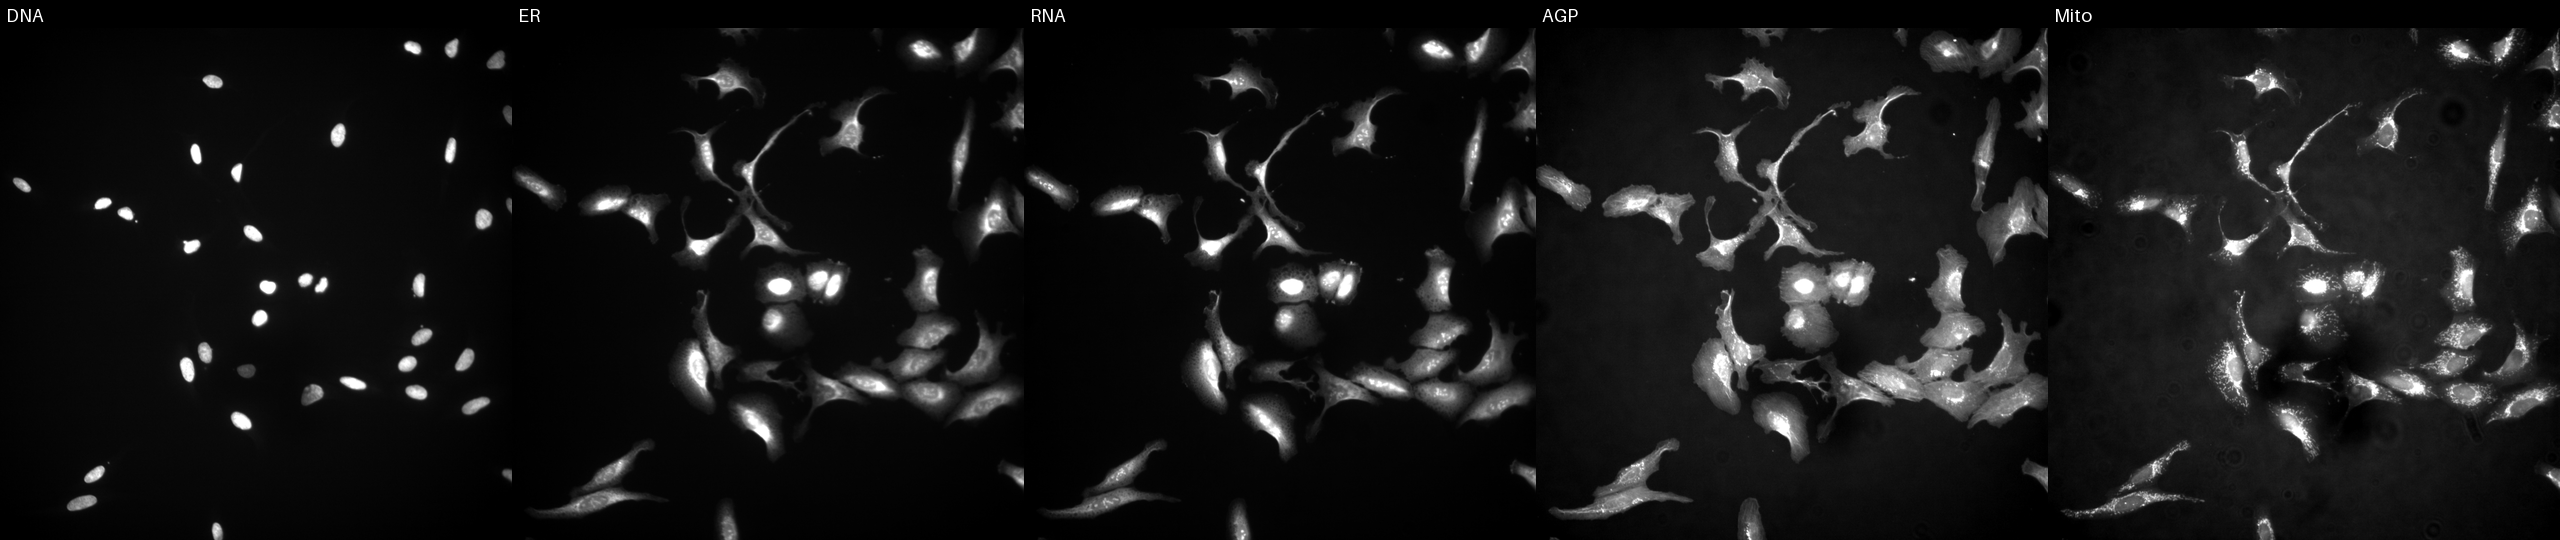
High-content fluorescence microscopy (Cell Painting). Cell line: U2OS. Perturbation: transduced with an ORF construct for DGKE (JUMP id JCP2022_913056). The five panels, left to right, show DNA, ER, RNA, AGP, and Mito.